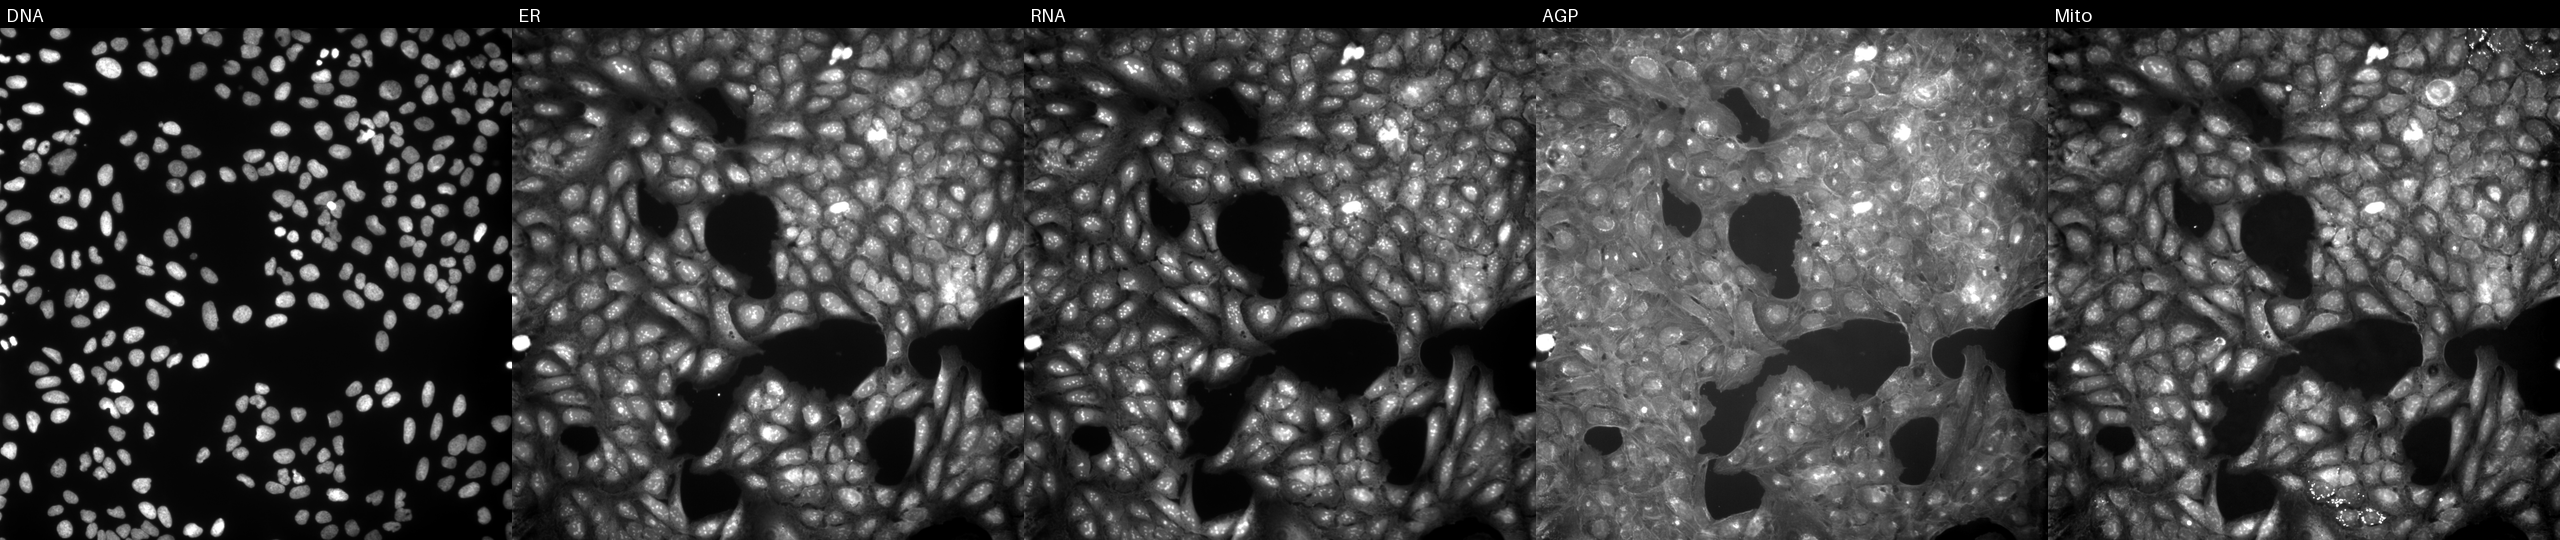
Five-channel Cell Painting image of U2OS cells treated with a small-molecule compound. Panels show, left to right, Hoechst 33342, concanavalin A, SYTO 14, phalloidin and WGA, MitoTracker. Source 9, plate GR00003382, well B28.